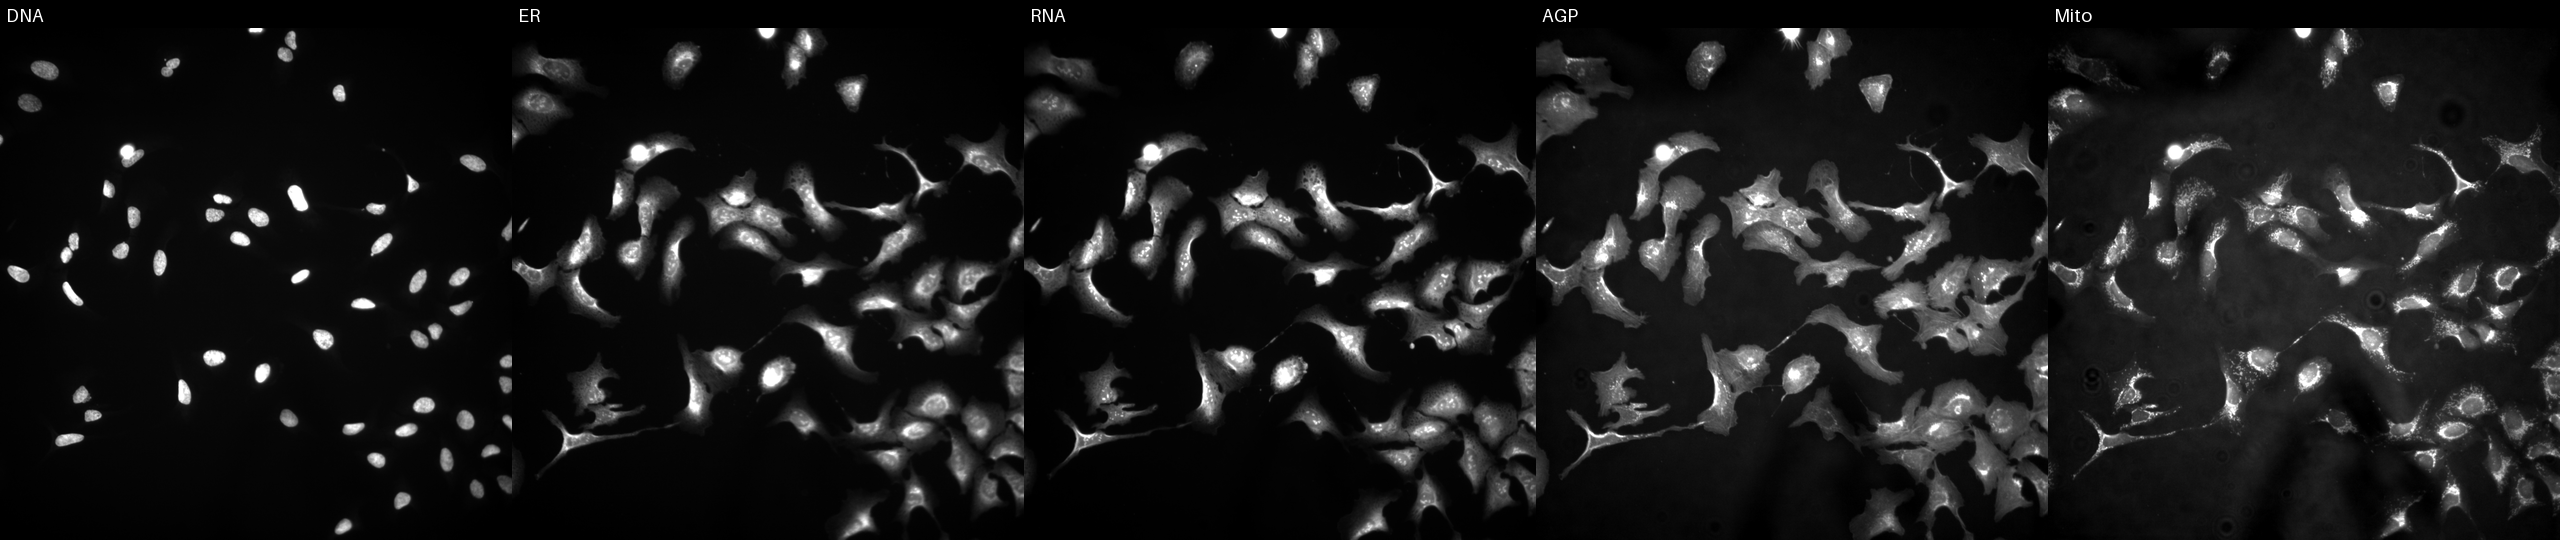
JUMP Cell Painting — ORF plate. U2OS cells overexpressing EIF1AD via ORF transduction. From left to right: DNA (nuclei); ER (endoplasmic reticulum); RNA (nucleoli and cytoplasmic RNA); AGP (actin cytoskeleton, Golgi, and plasma membrane); Mito (mitochondria).